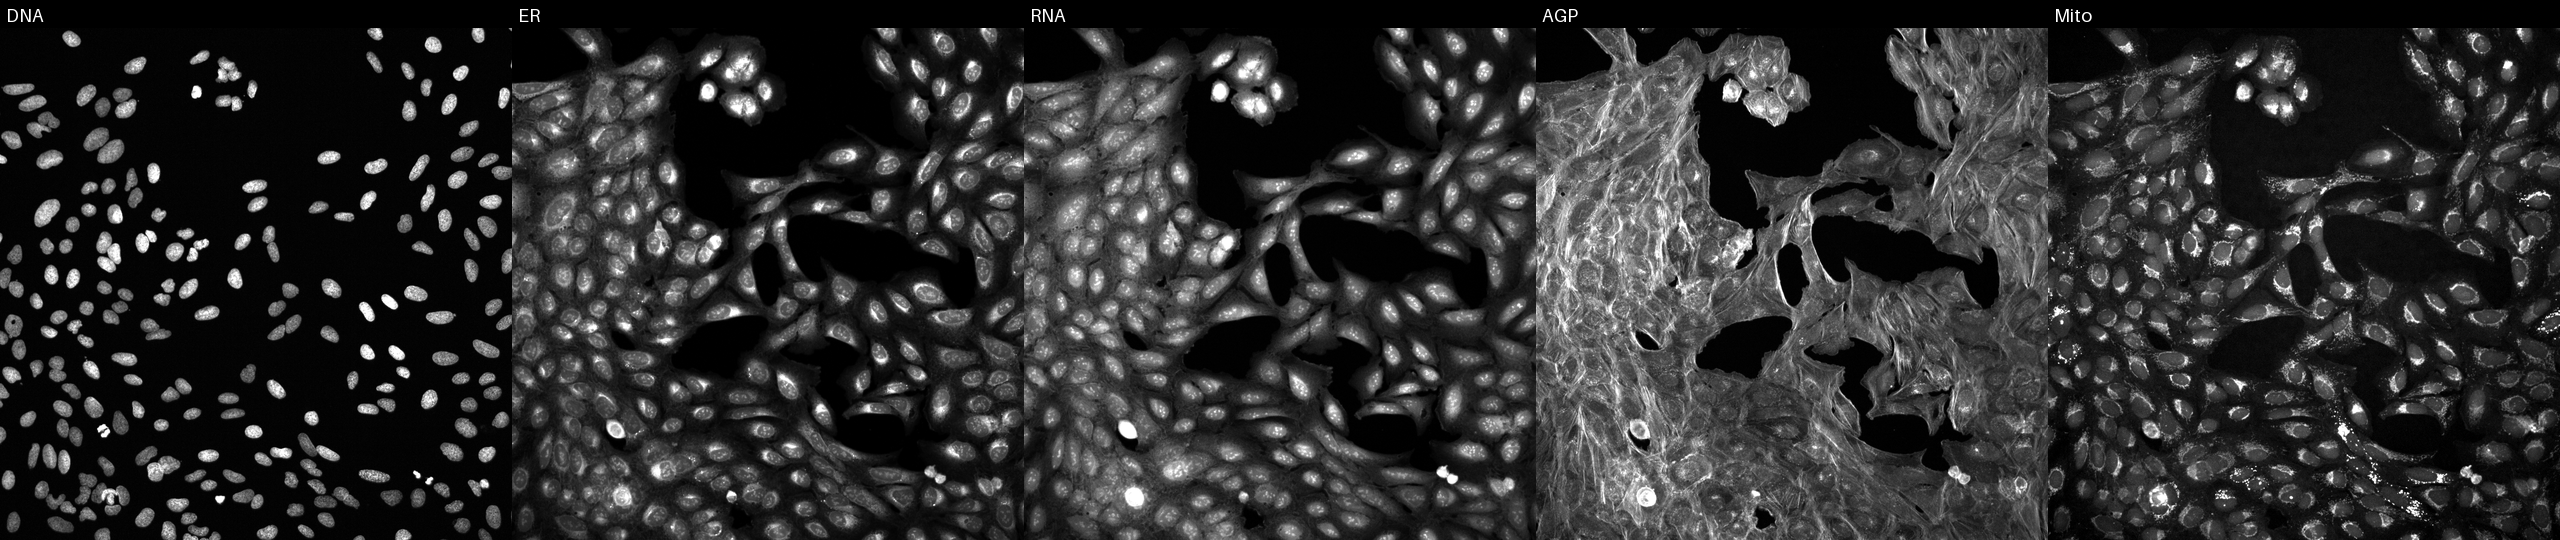
U2OS cells, Cell Painting assay, exposed to a small-molecule compound (InChIKey UGYXPZQILZRKJJ-UHFFFAOYSA-N) (JUMP id JCP2022_089172). From left to right: Hoechst 33342, concanavalin A, SYTO 14, phalloidin and WGA, MitoTracker. Each panel is percentile-stretched 16-bit fluorescence.